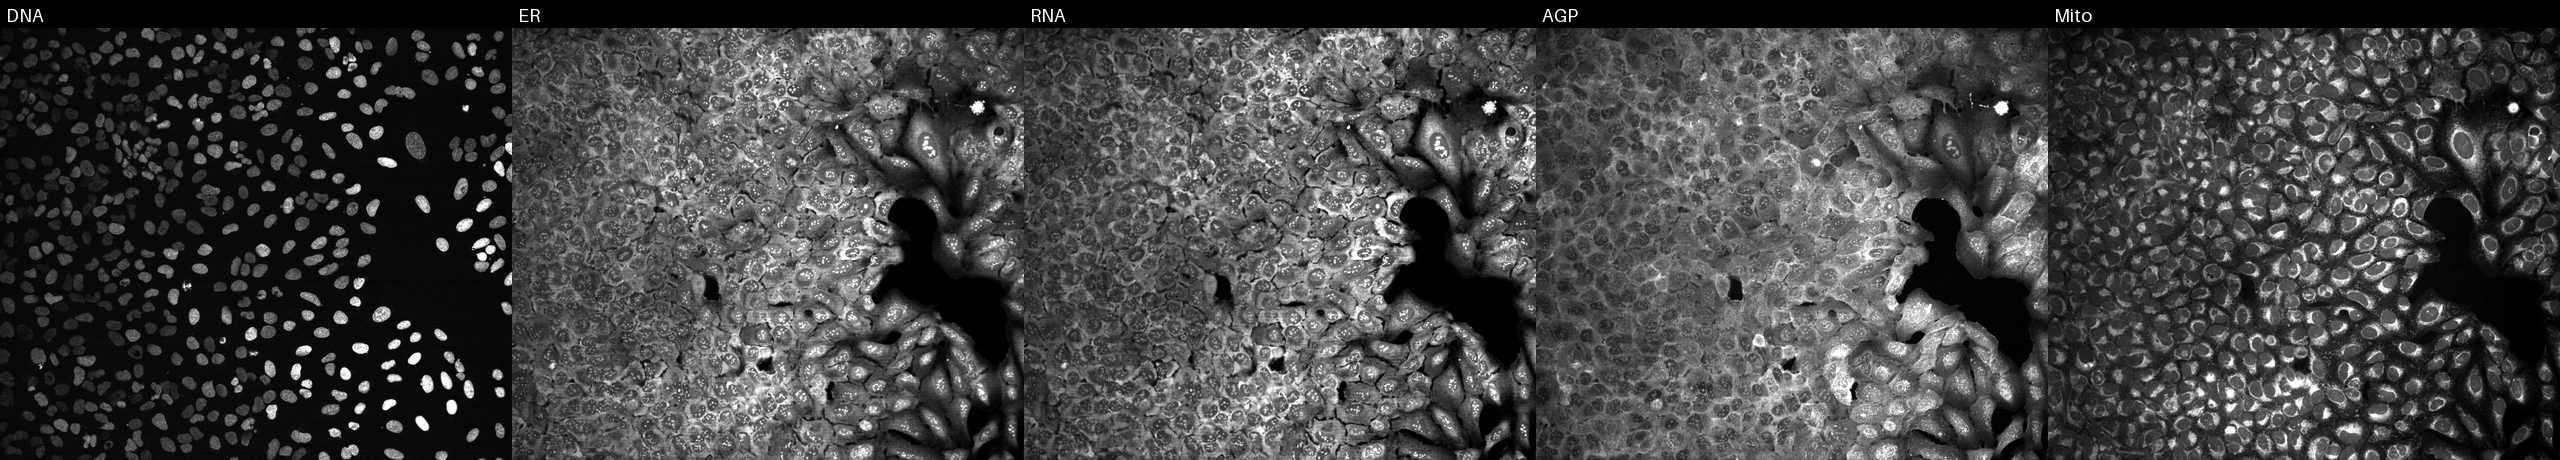
This image strip shows the five Cell Painting channels for a single field of U2OS cells with GPR137B knocked out by CRISPR. Panels show, left to right, DNA, ER, RNA, AGP, and Mito.